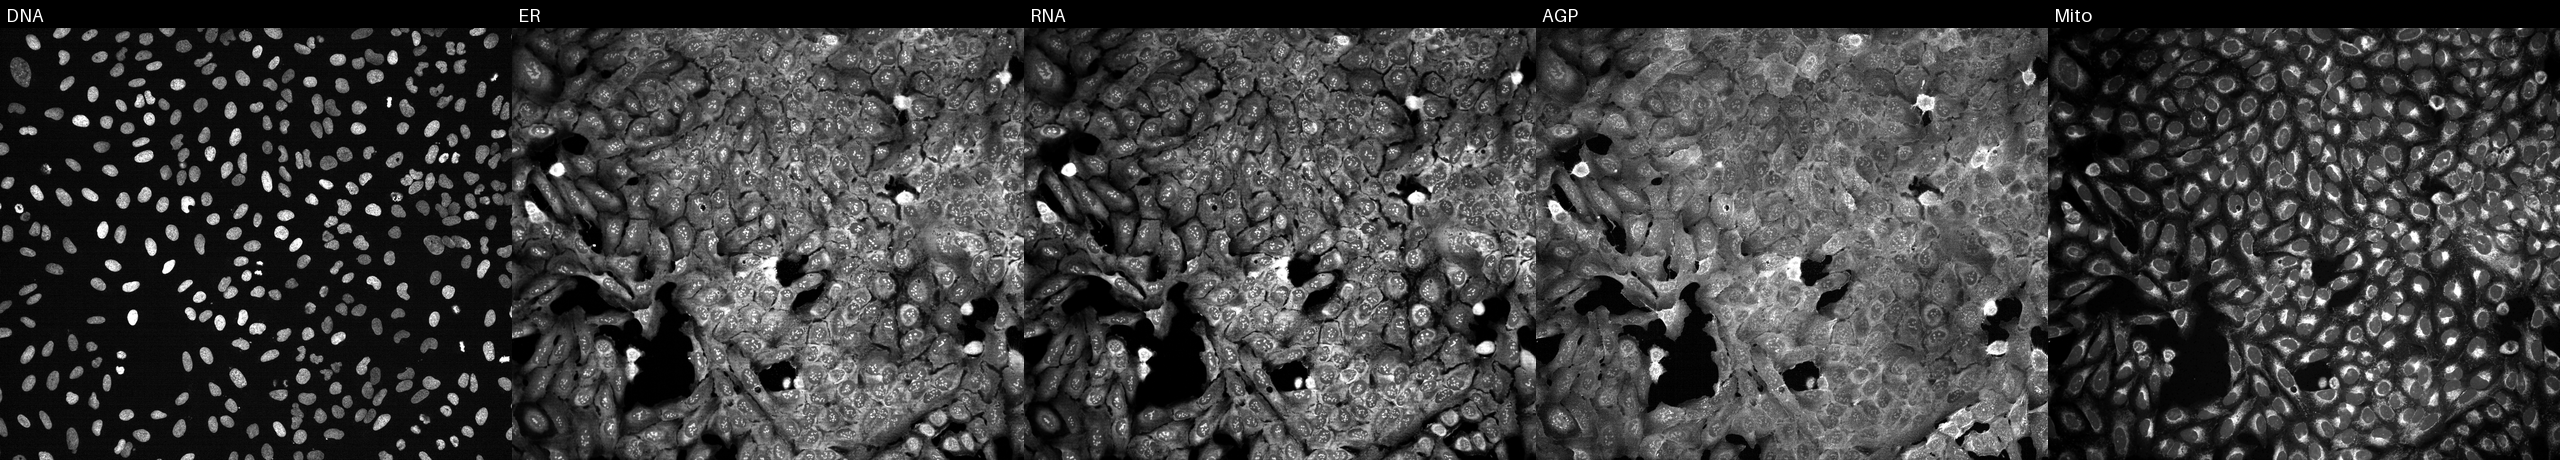
This image strip shows the five Cell Painting channels for a single field of U2OS cells with PLCG2 knocked out by CRISPR. Panels show, left to right, DNA (nuclei); ER (endoplasmic reticulum); RNA (nucleoli and cytoplasmic RNA); AGP (actin cytoskeleton, Golgi, and plasma membrane); Mito (mitochondria).